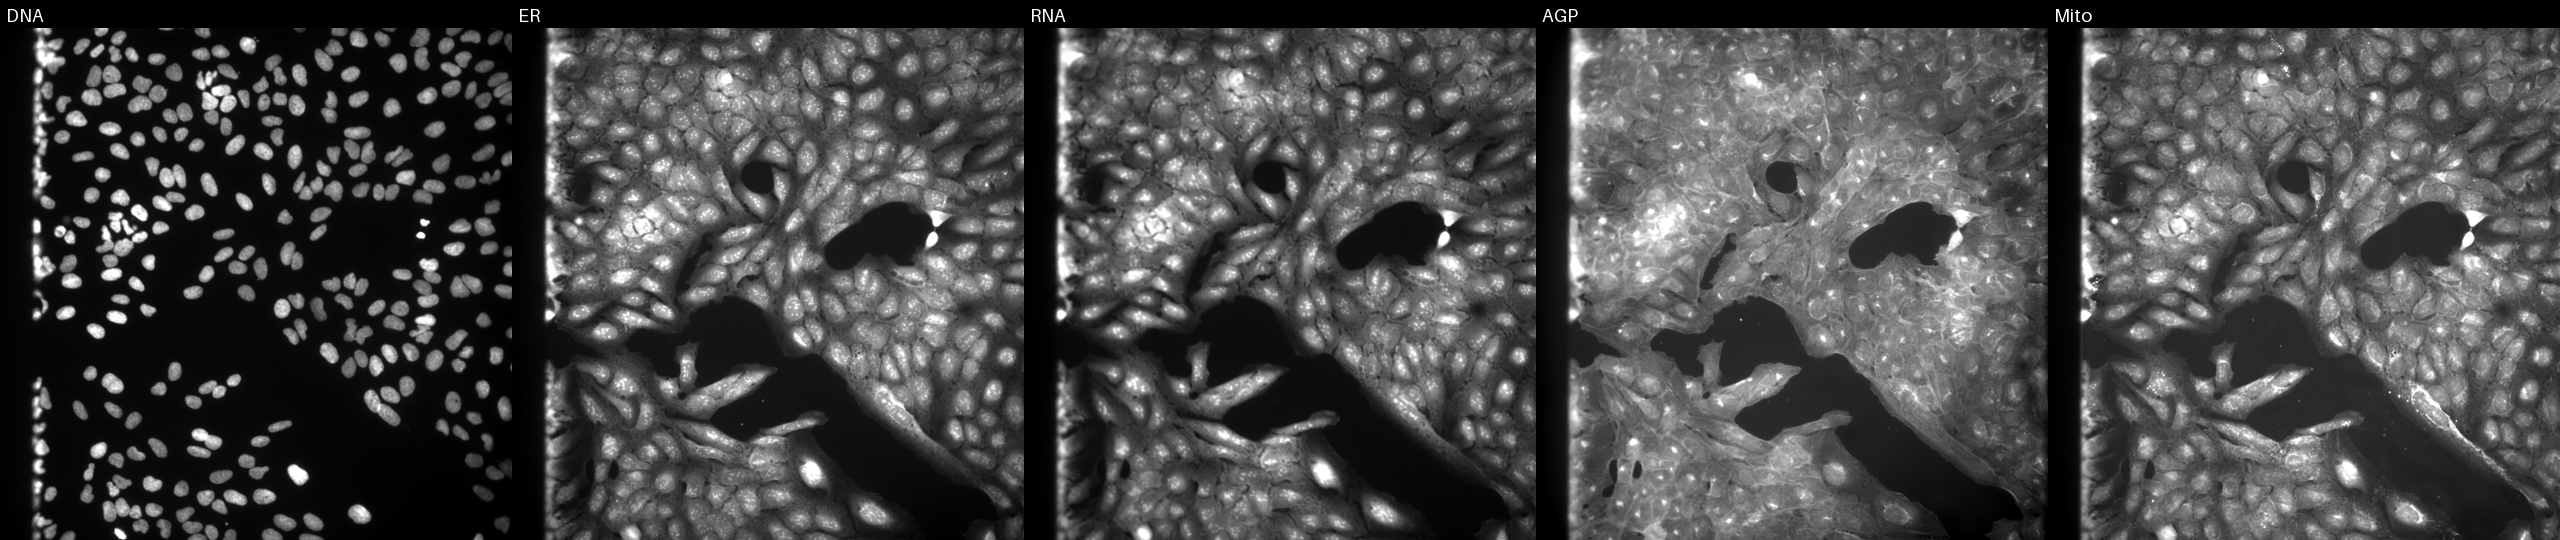
U2OS cells, Cell Painting assay, treated with a small-molecule compound (InChIKey YKFDBRVYHYSETF-UHFFFAOYSA-N). From left to right: DNA (nuclei); ER (endoplasmic reticulum); RNA (nucleoli and cytoplasmic RNA); AGP (actin cytoskeleton, Golgi, and plasma membrane); Mito (mitochondria). Each panel is percentile-stretched 16-bit fluorescence.